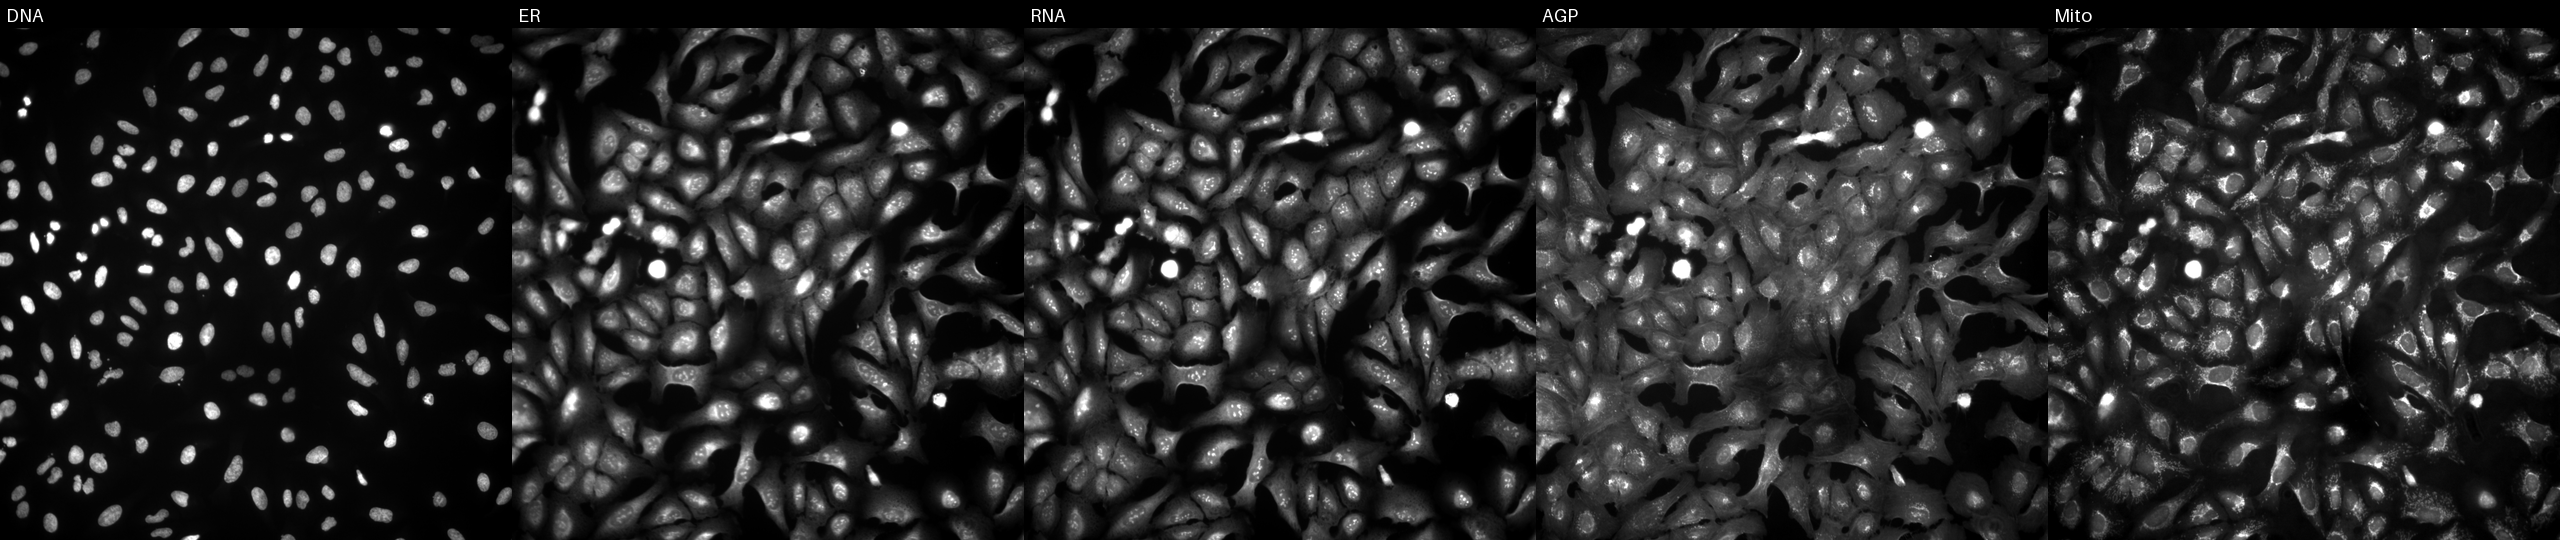
JUMP Cell Painting — ORF plate. U2OS cells transduced with an ORF construct for KRTAP4-2 (JUMP id JCP2022_904188). From left to right: Hoechst 33342, concanavalin A, SYTO 14, phalloidin and WGA, MitoTracker. Source 4, plate BR00124790, well I02.